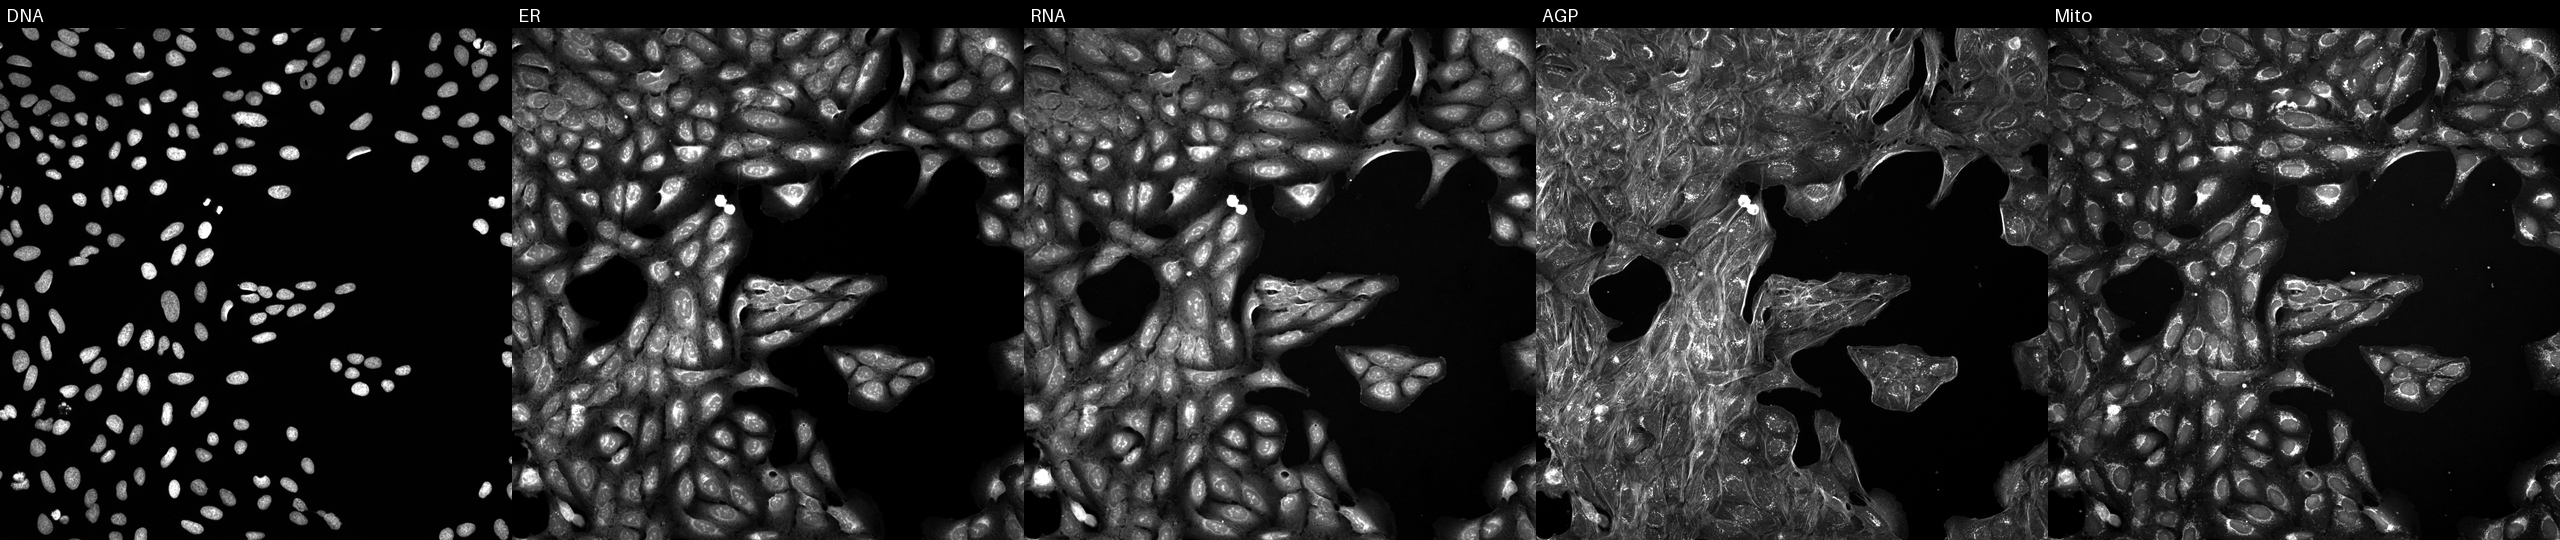
Panels show, left to right, Hoechst 33342, concanavalin A, SYTO 14, phalloidin and WGA, MitoTracker. U2OS osteosarcoma cells perturbed with a small-molecule compound [SMILES: c1cc(OCCN2CCCCC2)cc(-c2[nH]nc3ccc(-c4nc[nH]n4)cc23)c1]. Cell Painting assay, JUMP-CP dataset. Source 5, plate ACPJUM051, well H13.